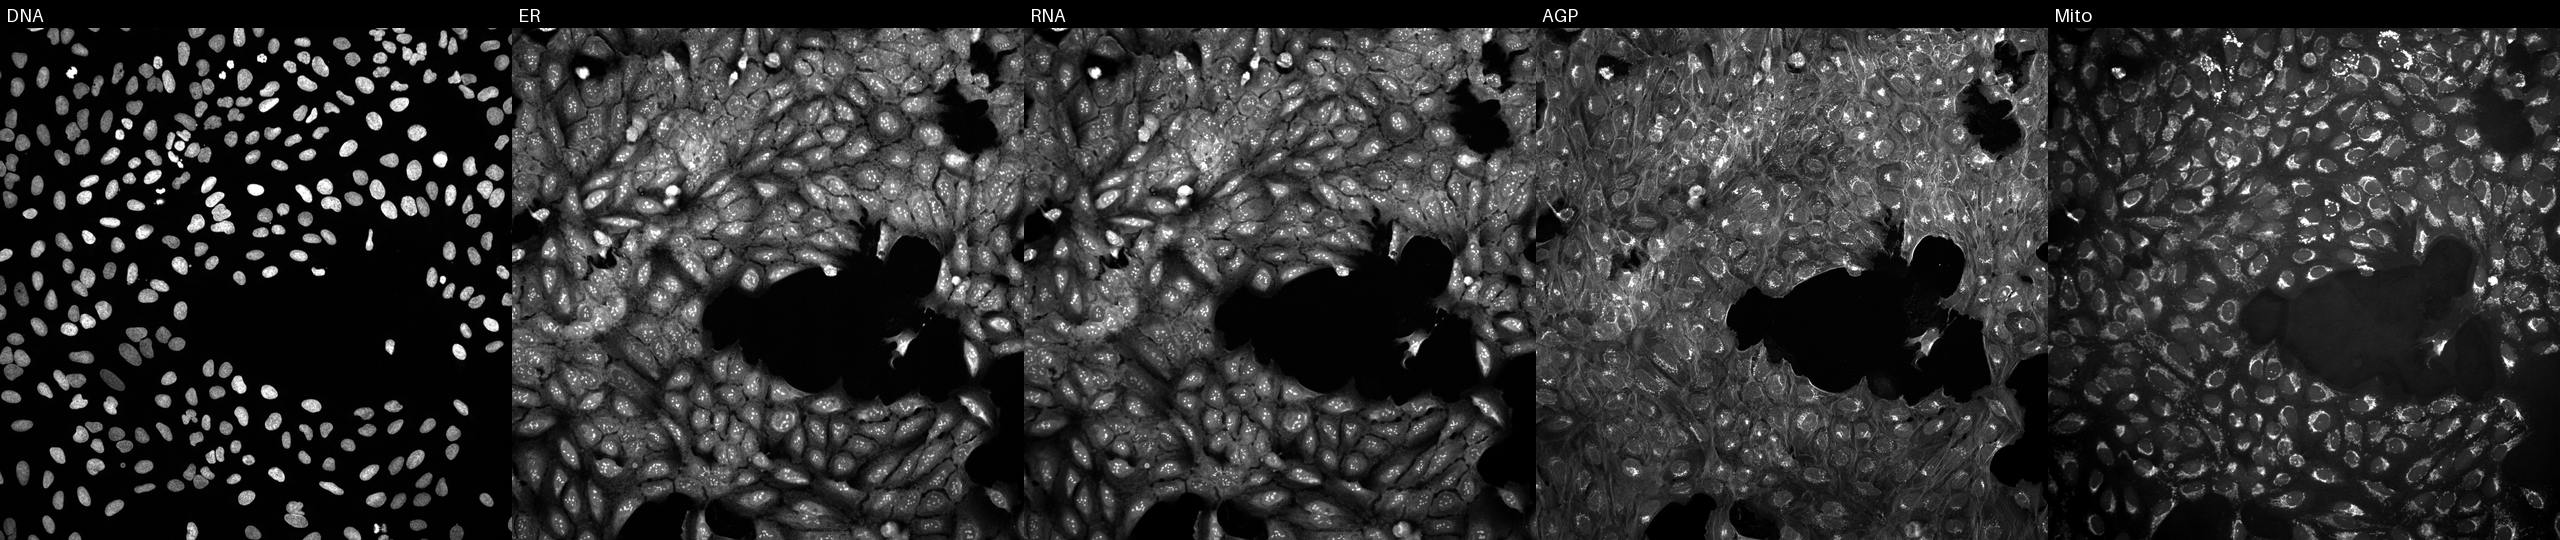
High-content fluorescence microscopy (Cell Painting). Cell line: U2OS. Perturbation: untreated (empty-well control). Channels (left→right): Hoechst 33342, concanavalin A, SYTO 14, phalloidin and WGA, MitoTracker.